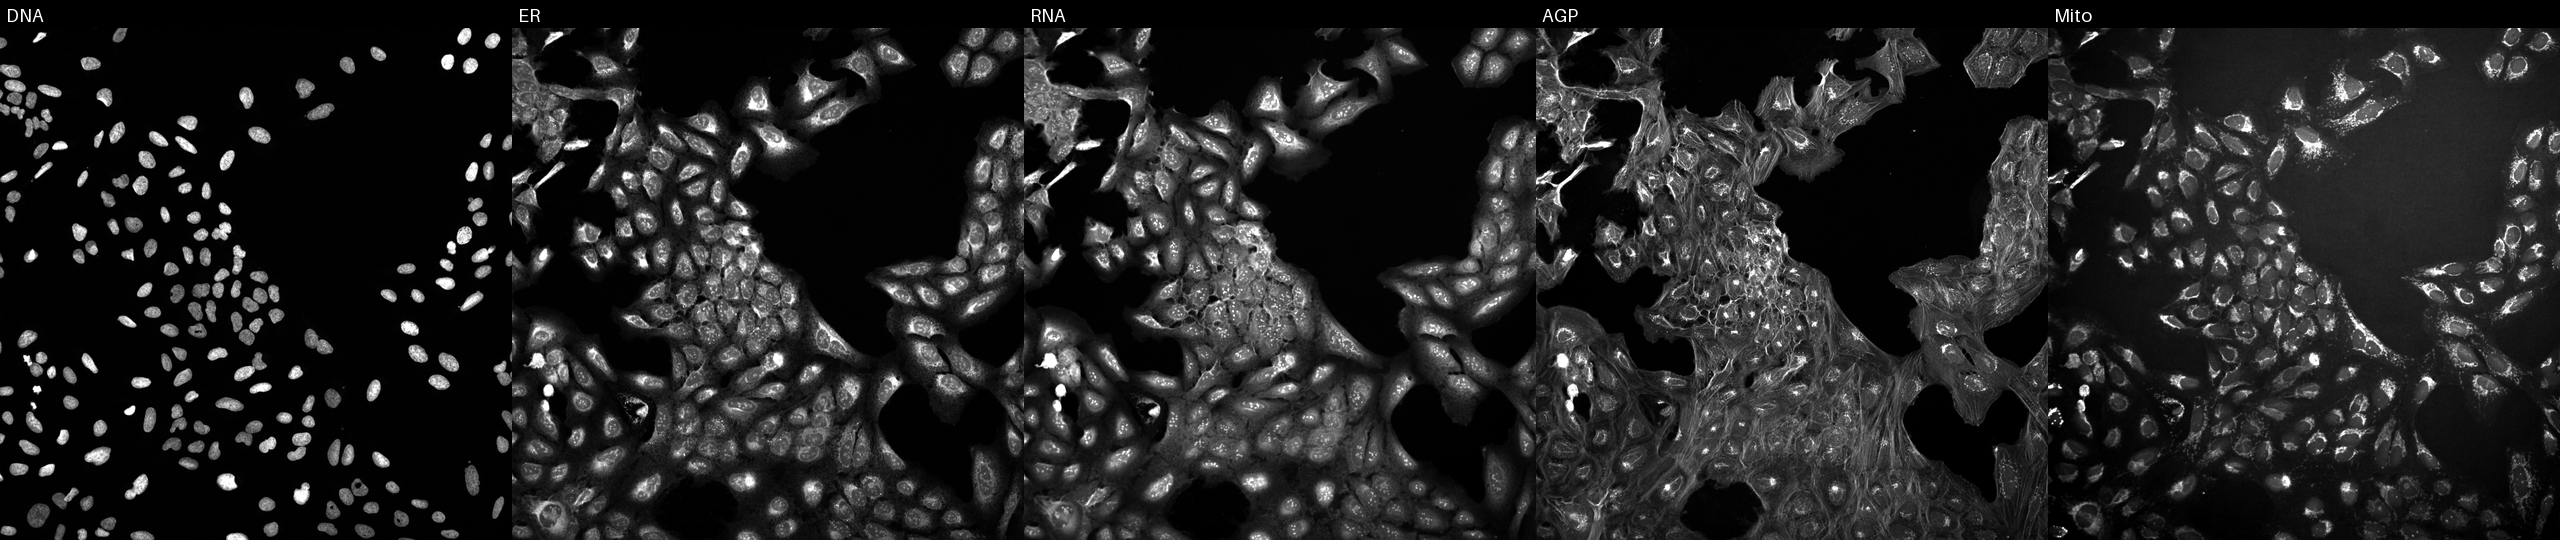
High-content fluorescence microscopy (Cell Painting). Cell line: U2OS. Perturbation: in an empty control well (no perturbation) (JUMP id JCP2022_999999). From left to right: Hoechst 33342, concanavalin A, SYTO 14, phalloidin and WGA, MitoTracker. Source 10, plate Dest210531-152324, well H04.